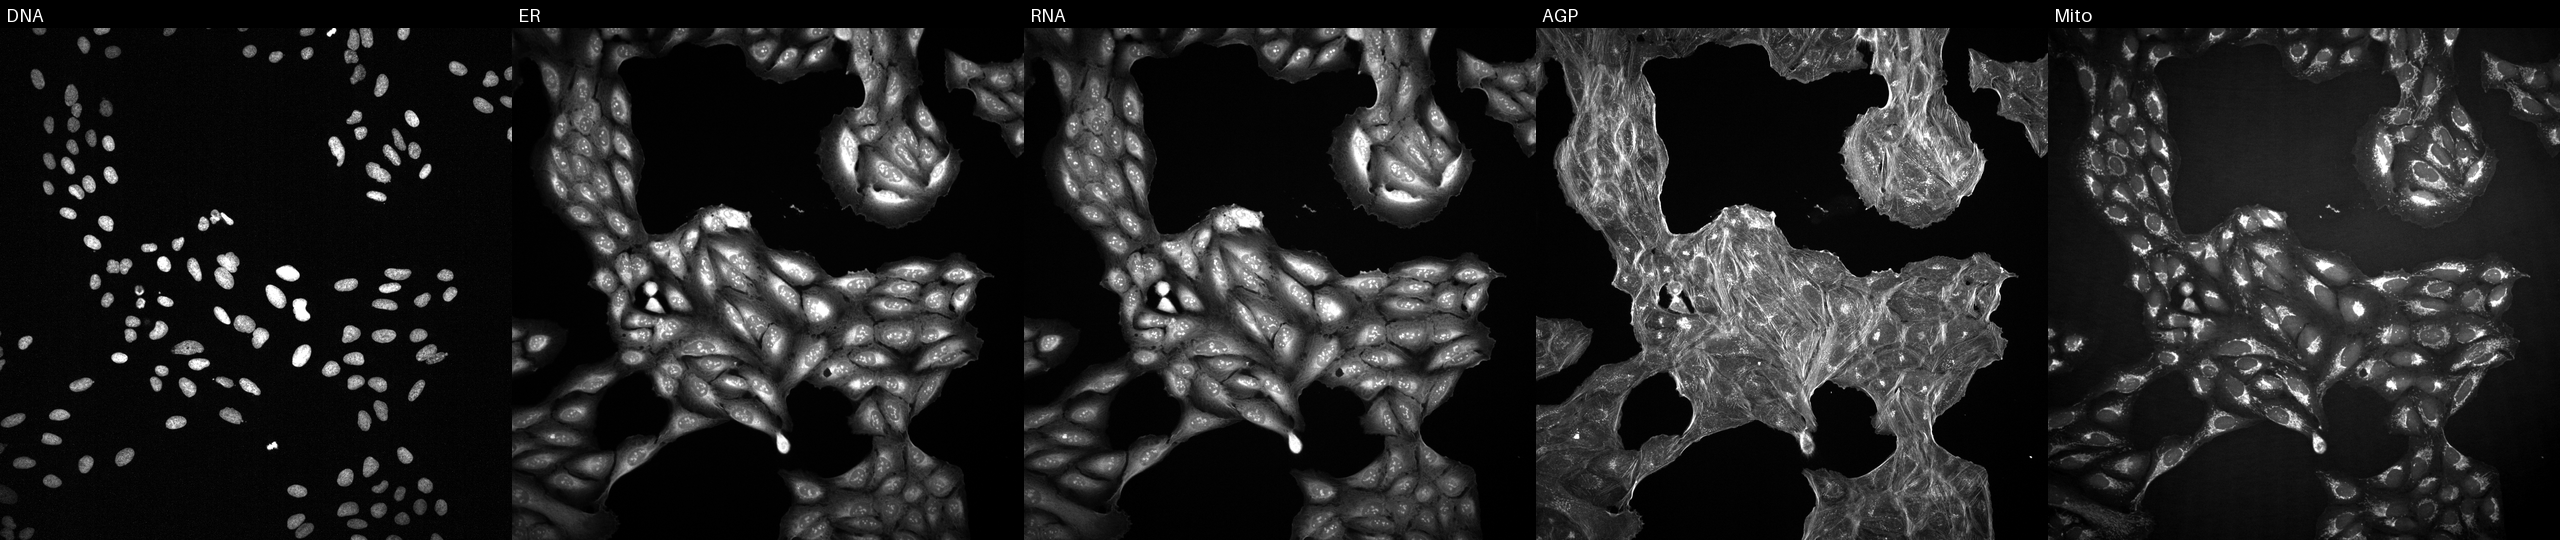
JUMP Cell Painting — TARGET2 plate. U2OS cells exposed to a small-molecule compound (InChIKey BCZUAADEACICHN-UHFFFAOYSA-N). Panels show, left to right, DNA (nuclei); ER (endoplasmic reticulum); RNA (nucleoli and cytoplasmic RNA); AGP (actin cytoskeleton, Golgi, and plasma membrane); Mito (mitochondria).